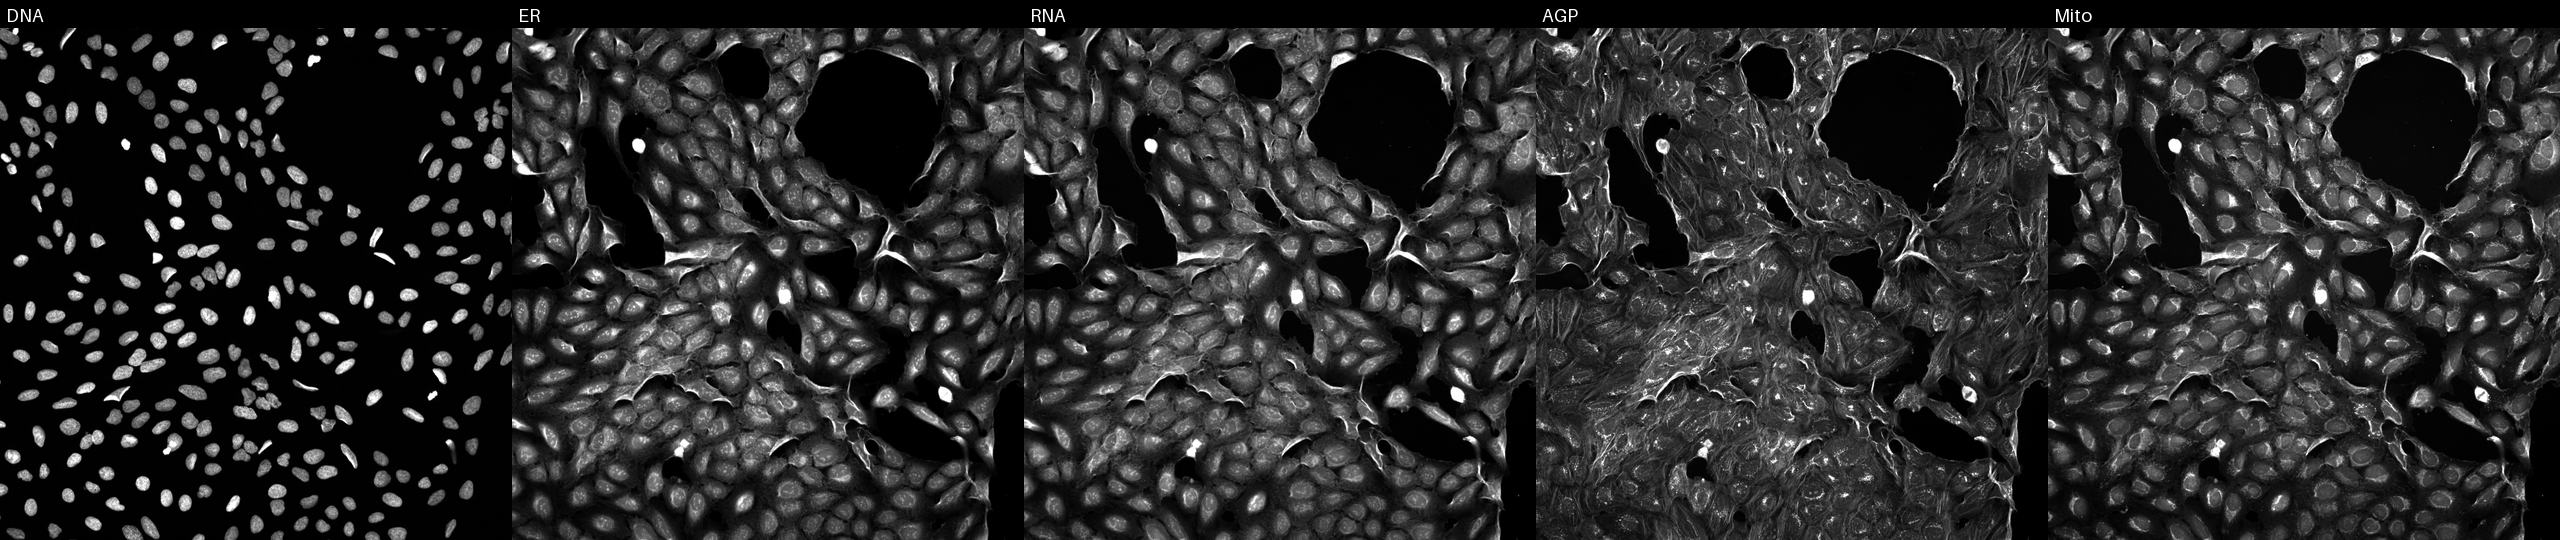
This image strip shows the five Cell Painting channels for a single field of U2OS cells treated with a small-molecule compound (InChIKey KBAUTMJJWCZEEK-UHFFFAOYSA-N). Panels show, left to right, DNA (nuclei); ER (endoplasmic reticulum); RNA (nucleoli and cytoplasmic RNA); AGP (actin cytoskeleton, Golgi, and plasma membrane); Mito (mitochondria).